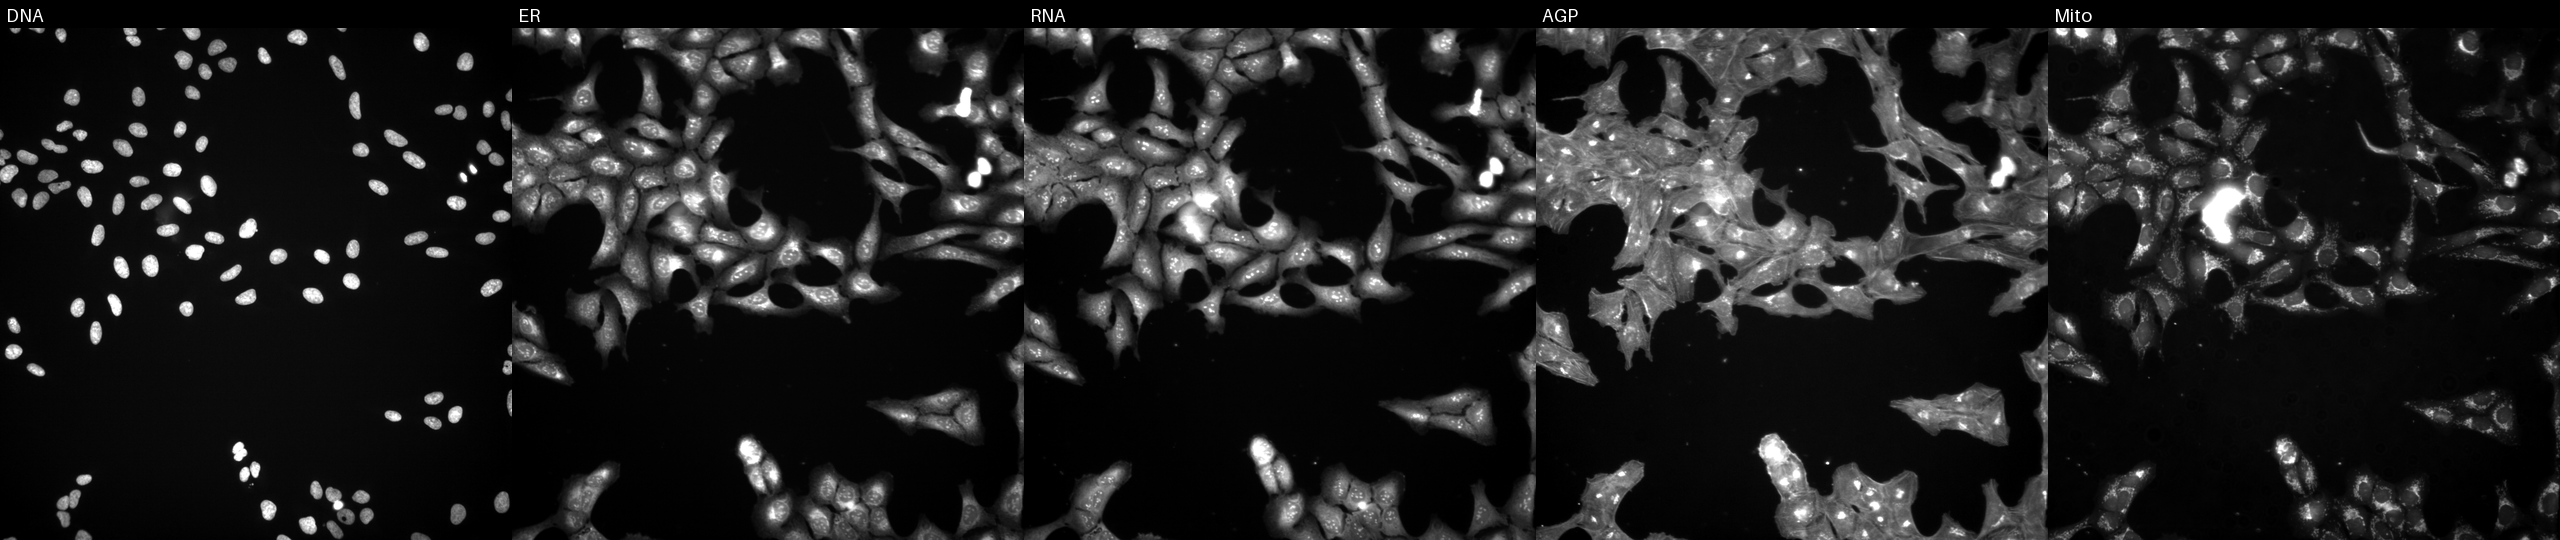
JUMP Cell Painting — TARGET2 plate. U2OS cells exposed to a small-molecule compound (InChIKey HQGWKNGAKBPTBX-UHFFFAOYSA-N) (JUMP id JCP2022_031861). Channels (left→right): Hoechst 33342, concanavalin A, SYTO 14, phalloidin and WGA, MitoTracker. Source 3, plate JCPQC052, well K18.